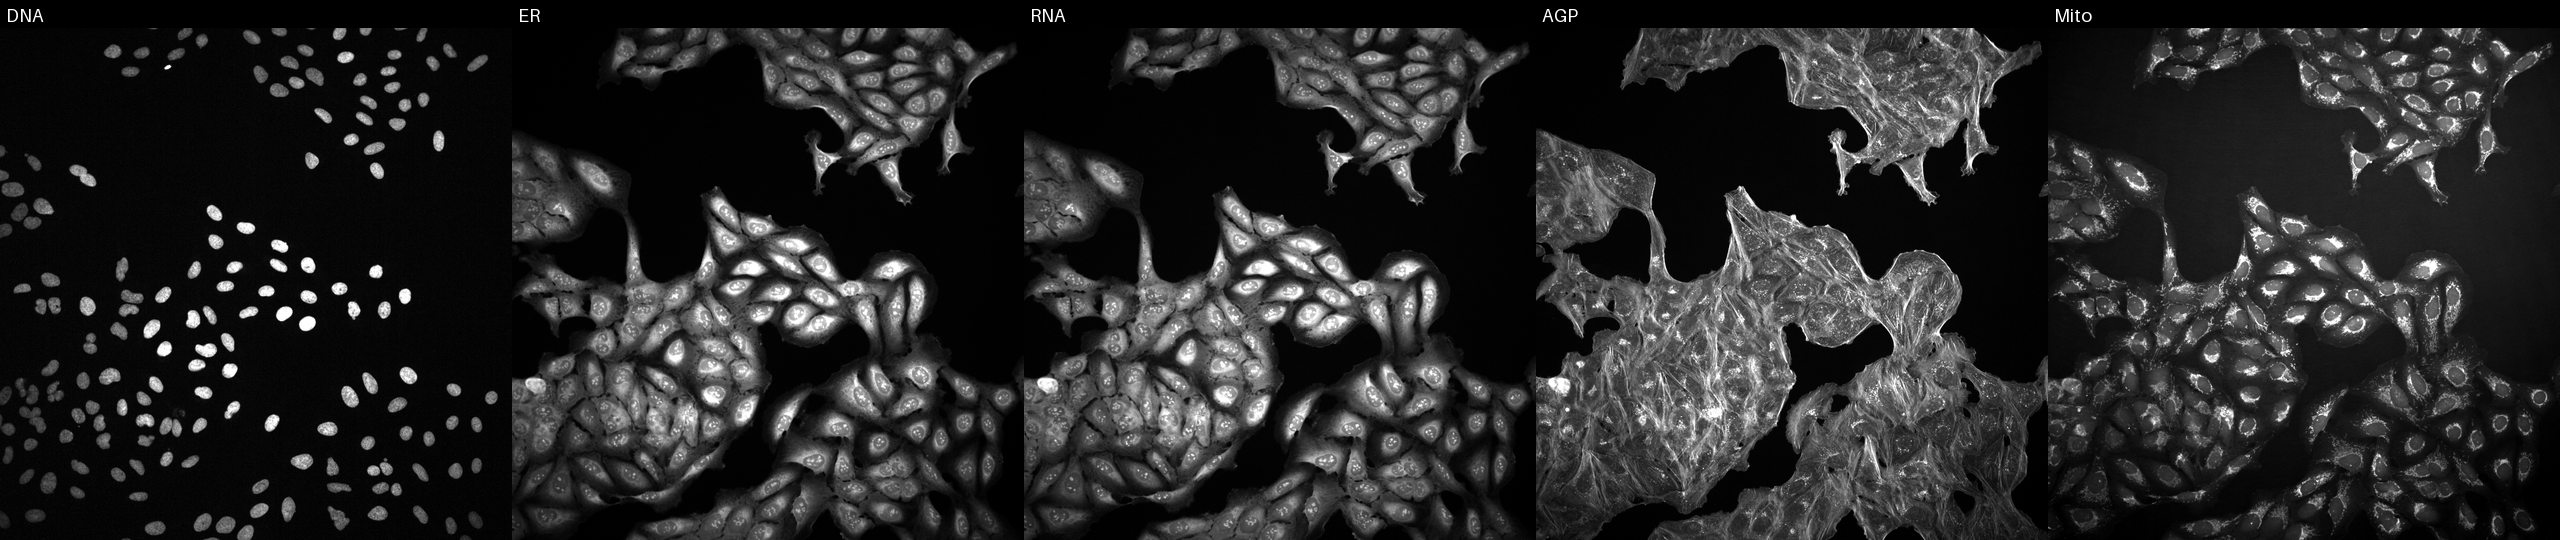
High-content fluorescence microscopy (Cell Painting). Cell line: U2OS. Perturbation: treated with a small-molecule compound [SMILES: CCCCOc1cc(CC2CNC(=O)N2)ccc1OC]. Channels (left→right): DNA (nuclei); ER (endoplasmic reticulum); RNA (nucleoli and cytoplasmic RNA); AGP (actin cytoskeleton, Golgi, and plasma membrane); Mito (mitochondria). Source 2, plate 1053597936, well B07.